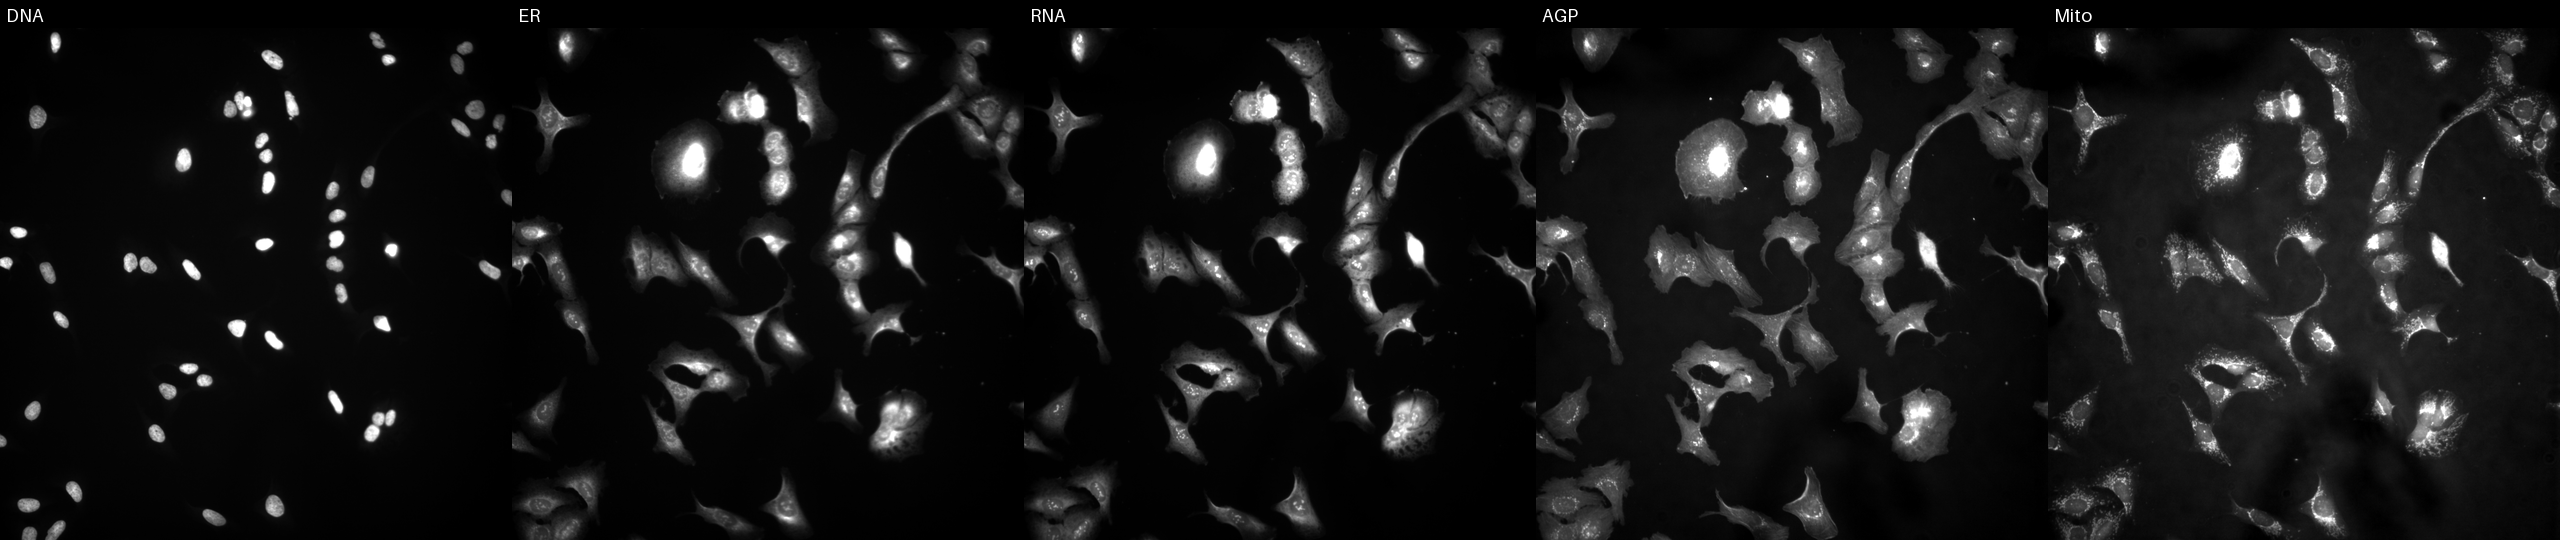
Channels (left→right): Hoechst 33342, concanavalin A, SYTO 14, phalloidin and WGA, MitoTracker. U2OS osteosarcoma cells transduced with an ORF construct for CCDC33. Cell Painting assay, JUMP-CP dataset.